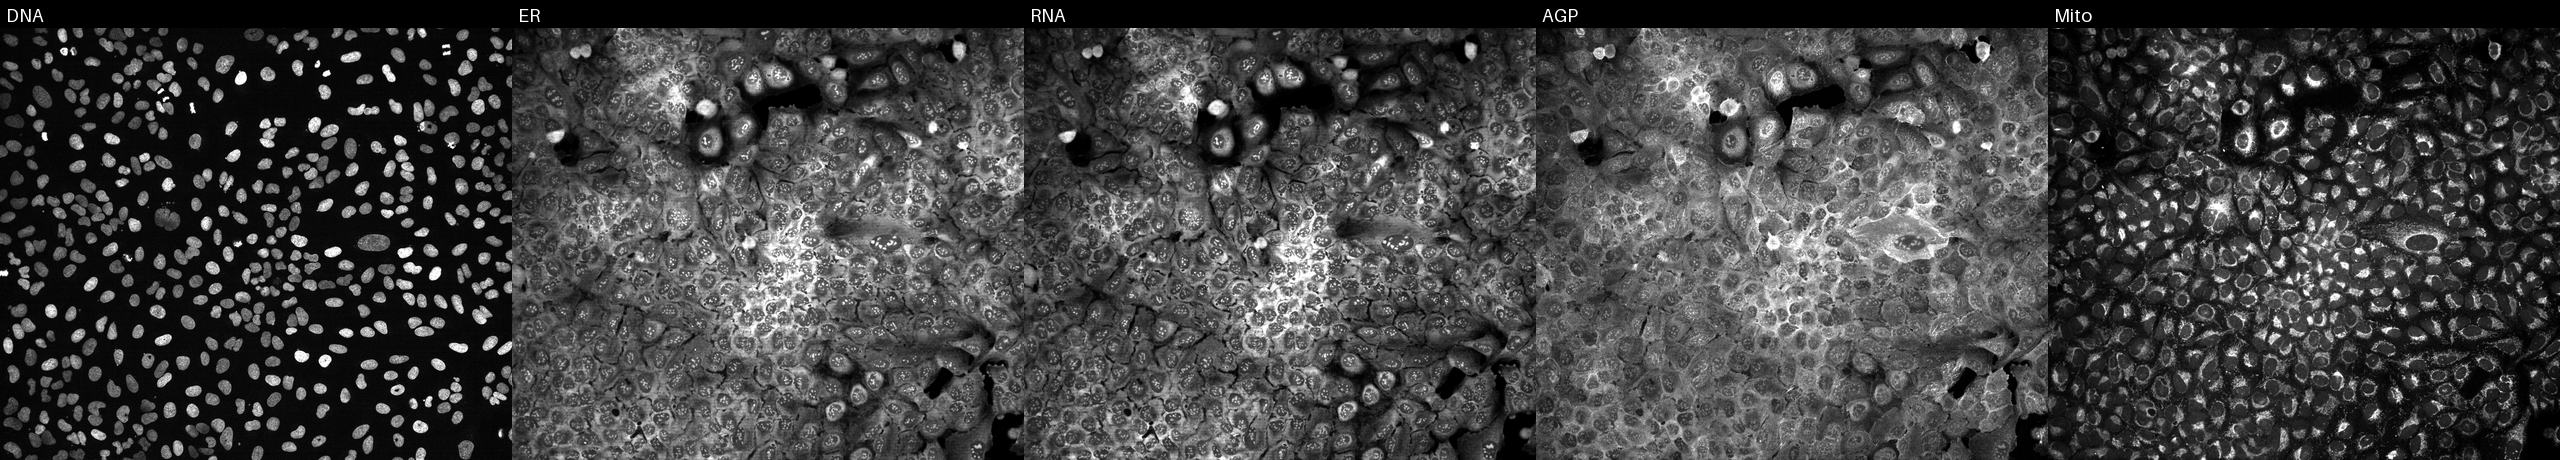
This image strip shows the five Cell Painting channels for a single field of U2OS cells CRISPR-edited to disrupt ADPRH (JUMP id JCP2022_800272). Panels show, left to right, DNA, ER, RNA, AGP, and Mito.